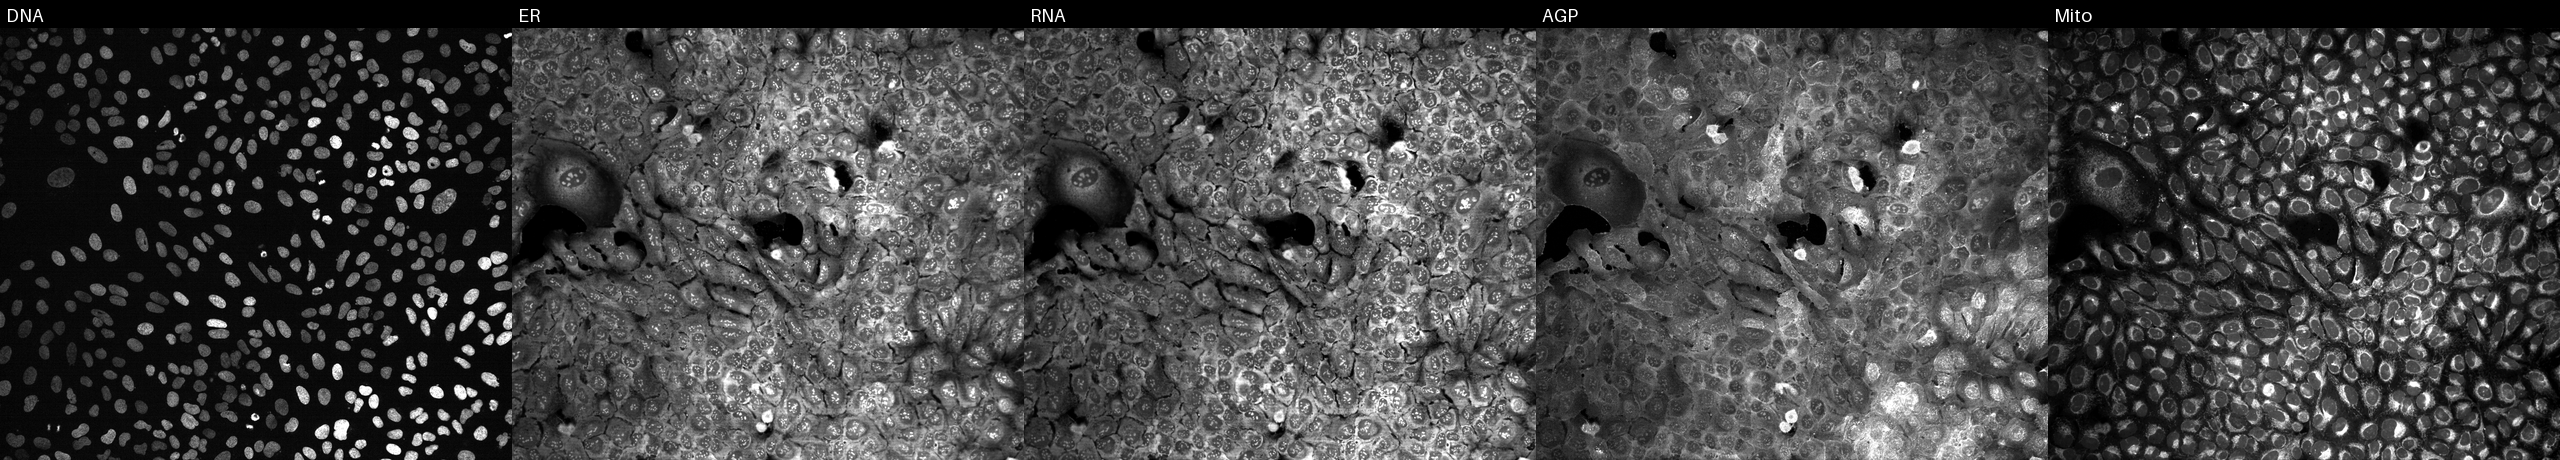
This image strip shows the five Cell Painting channels for a single field of U2OS cells CRISPR-edited to disrupt SLC4A1. The five panels, left to right, show DNA (nuclei); ER (endoplasmic reticulum); RNA (nucleoli and cytoplasmic RNA); AGP (actin cytoskeleton, Golgi, and plasma membrane); Mito (mitochondria).